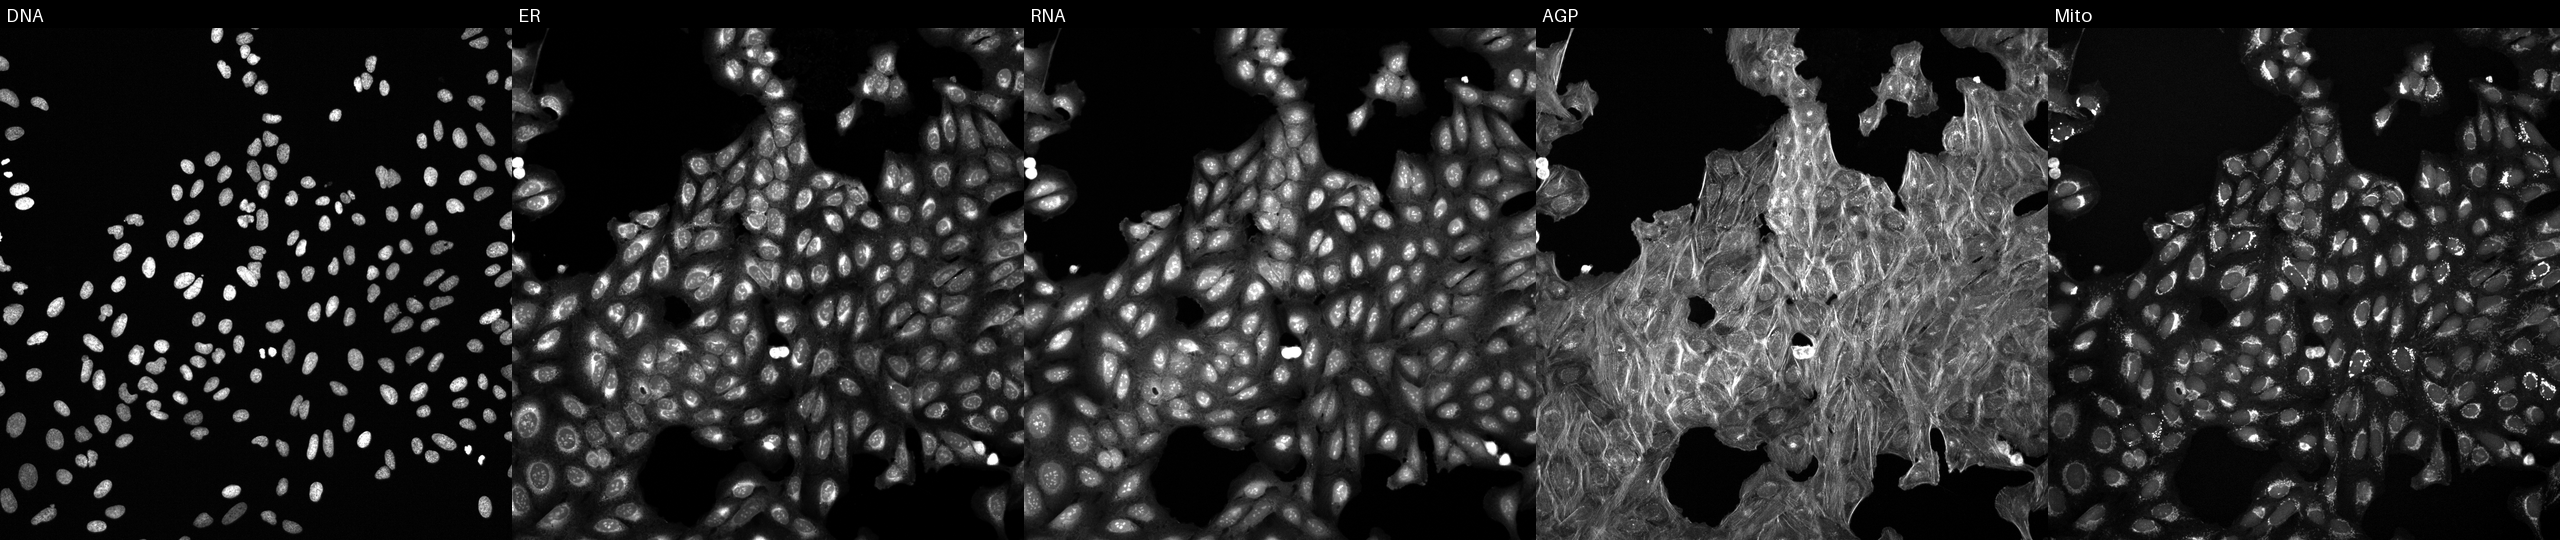
U2OS cells, Cell Painting assay, treated with a small-molecule compound (JUMP id JCP2022_016379). Channels (left→right): Hoechst 33342, concanavalin A, SYTO 14, phalloidin and WGA, MitoTracker. Each panel is percentile-stretched 16-bit fluorescence. Source 6, plate 110000293082, well N17.